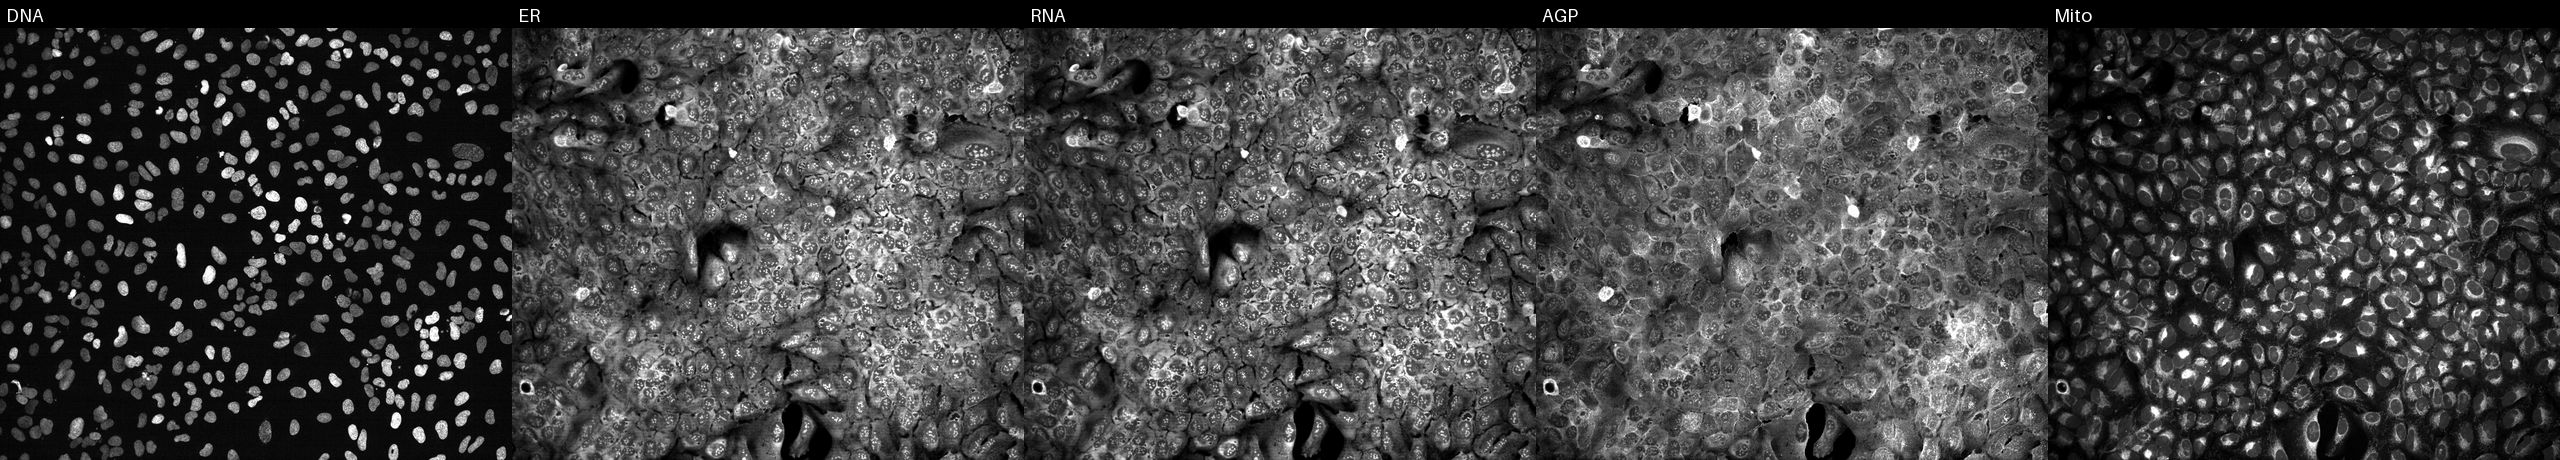
U2OS cells, Cell Painting assay, CRISPR-edited to disrupt KPNA1. Channels (left→right): Hoechst 33342, concanavalin A, SYTO 14, phalloidin and WGA, MitoTracker. Each panel is percentile-stretched 16-bit fluorescence.